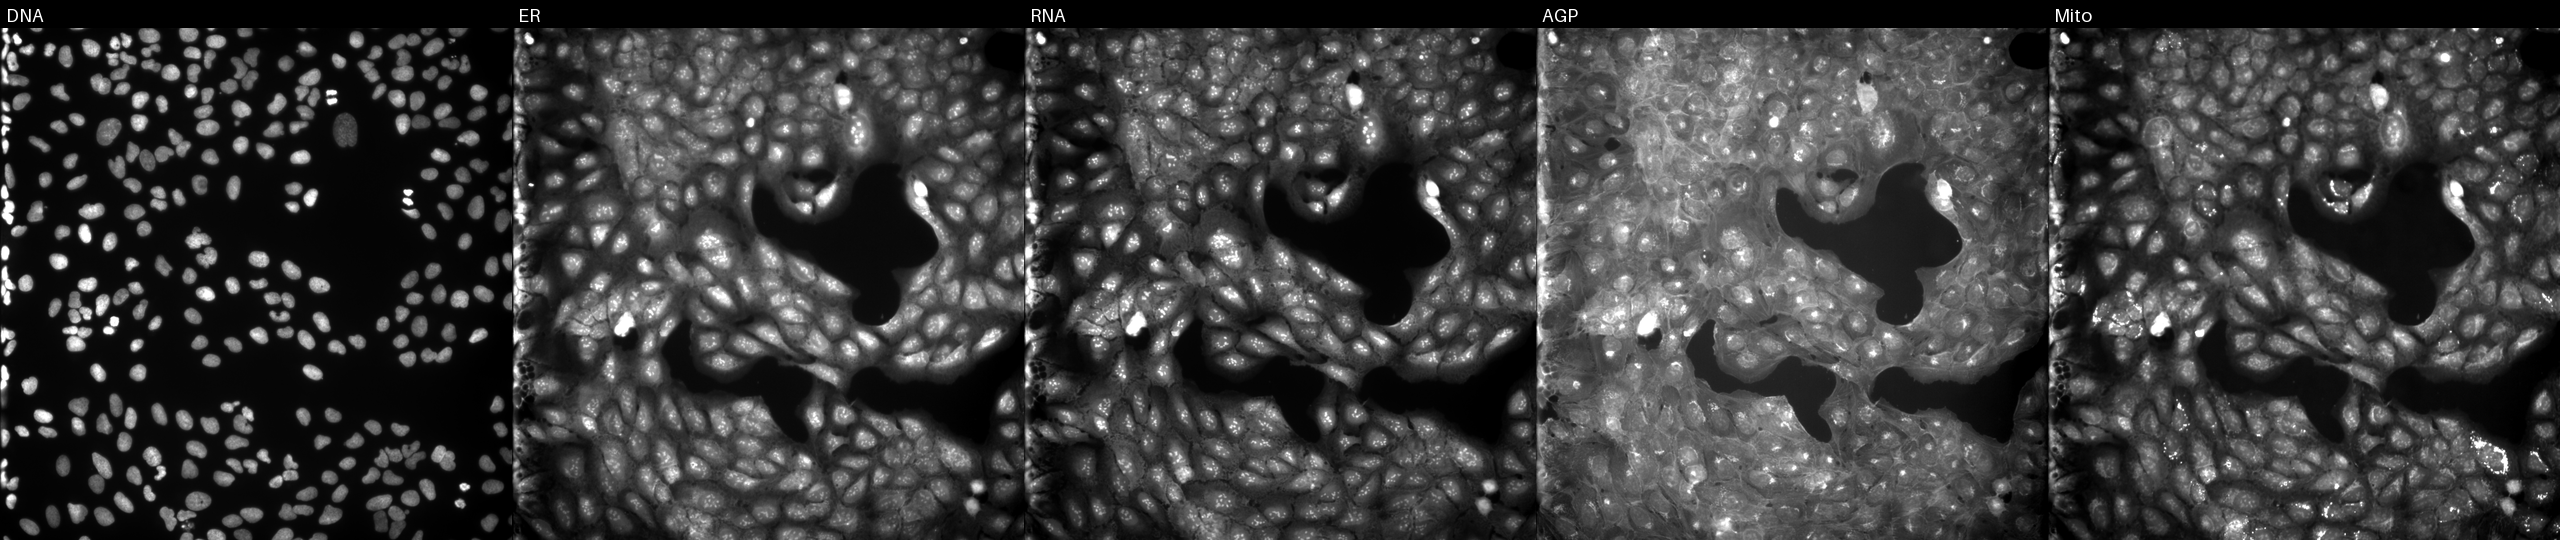
Five-channel Cell Painting image of U2OS cells treated with a small-molecule compound (JUMP id JCP2022_040045). Channels (left→right): Hoechst 33342, concanavalin A, SYTO 14, phalloidin and WGA, MitoTracker.